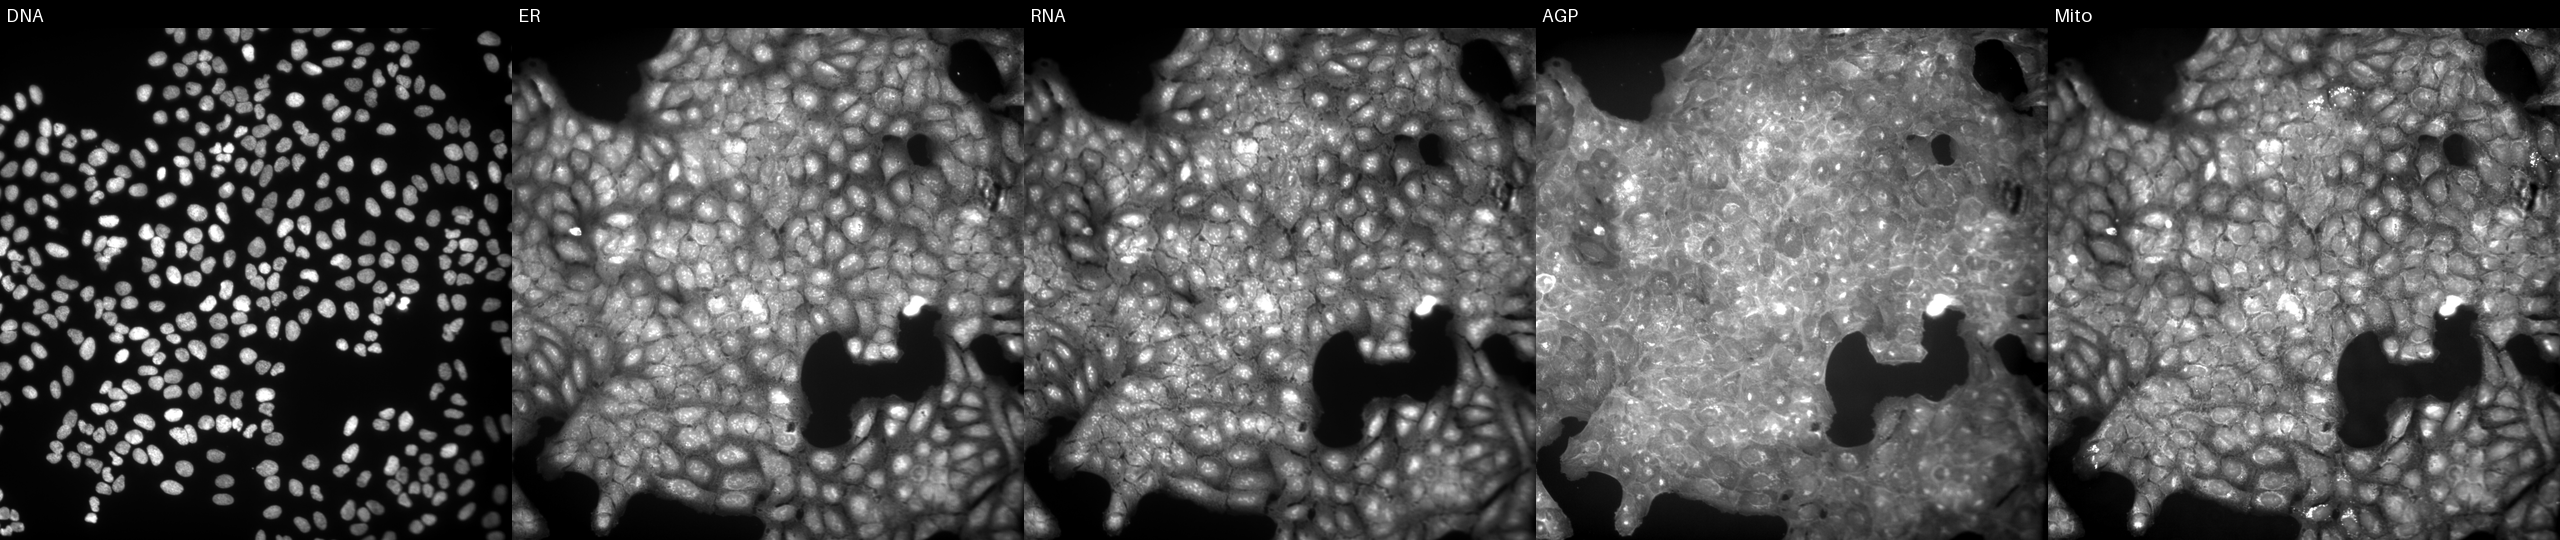
JUMP Cell Painting — COMPOUND plate. U2OS cells treated with a small-molecule compound (InChIKey DKXHHAFTGAUSGR-UHFFFAOYSA-N) [SMILES: COc1ccc(S(=O)(=O)N(CC(=O)Nc2ccc(Br)cc2)Cc2ccccc2)cc1] (JUMP id JCP2022_016602). Panels show, left to right, Hoechst 33342, concanavalin A, SYTO 14, phalloidin and WGA, MitoTracker.